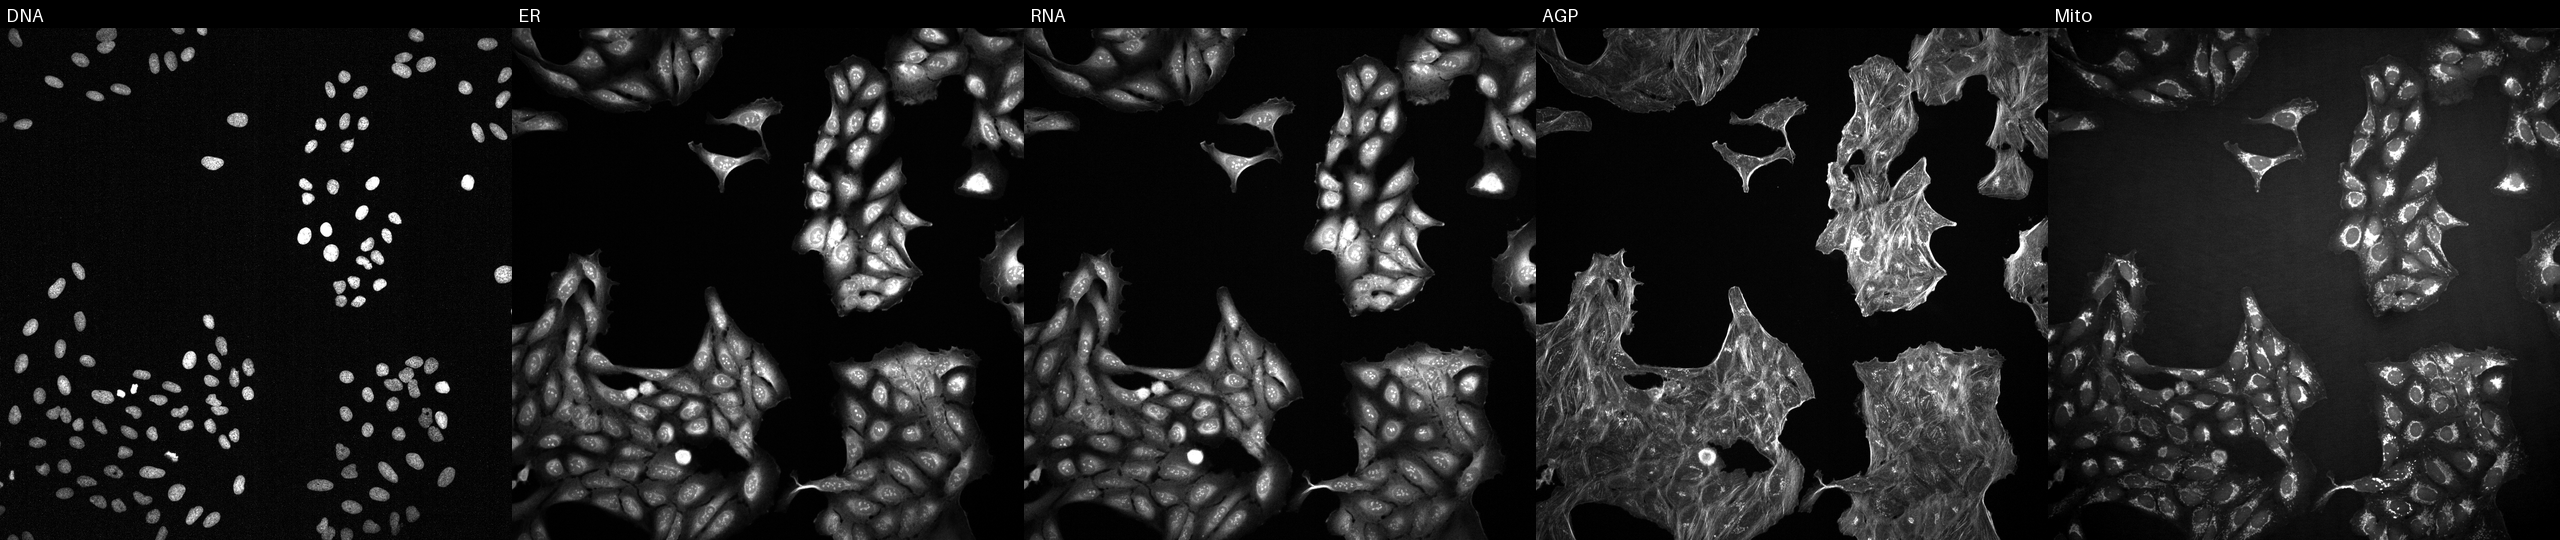
High-content fluorescence microscopy (Cell Painting). Cell line: U2OS. Perturbation: perturbed with a small-molecule compound (JUMP id JCP2022_020718). Panels show, left to right, DNA (nuclei); ER (endoplasmic reticulum); RNA (nucleoli and cytoplasmic RNA); AGP (actin cytoskeleton, Golgi, and plasma membrane); Mito (mitochondria). Source 2, plate 1053599503, well E14.